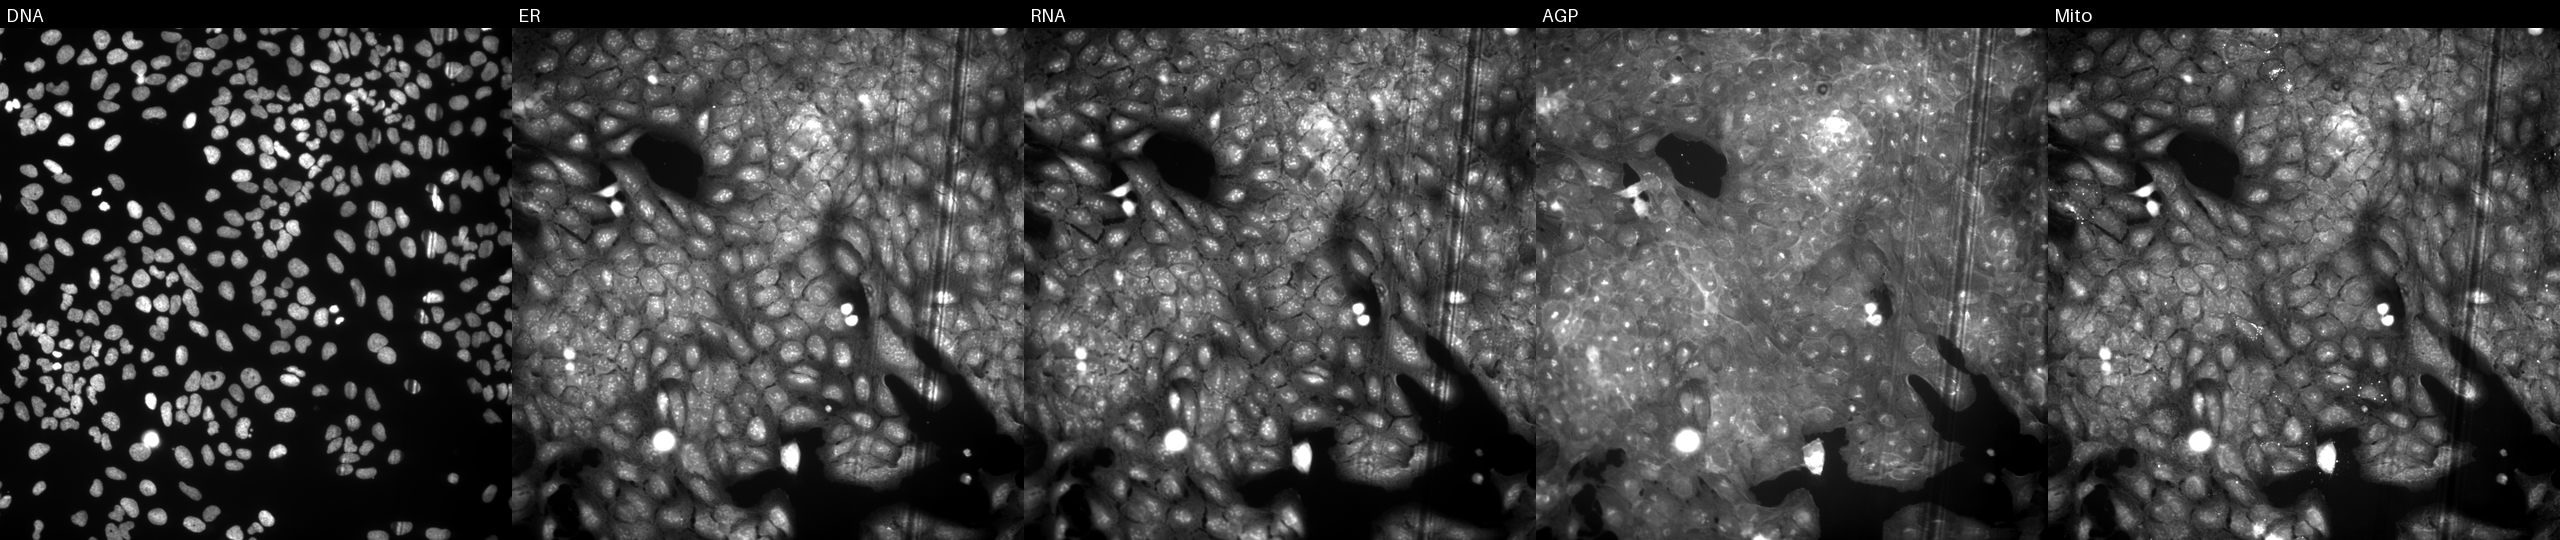
U2OS cells, Cell Painting assay, treated with DMSO vehicle only (negative control) (JUMP id JCP2022_033924). From left to right: DNA, ER, RNA, AGP, and Mito. Each panel is percentile-stretched 16-bit fluorescence. Source 9, plate GR00003382, well P23.